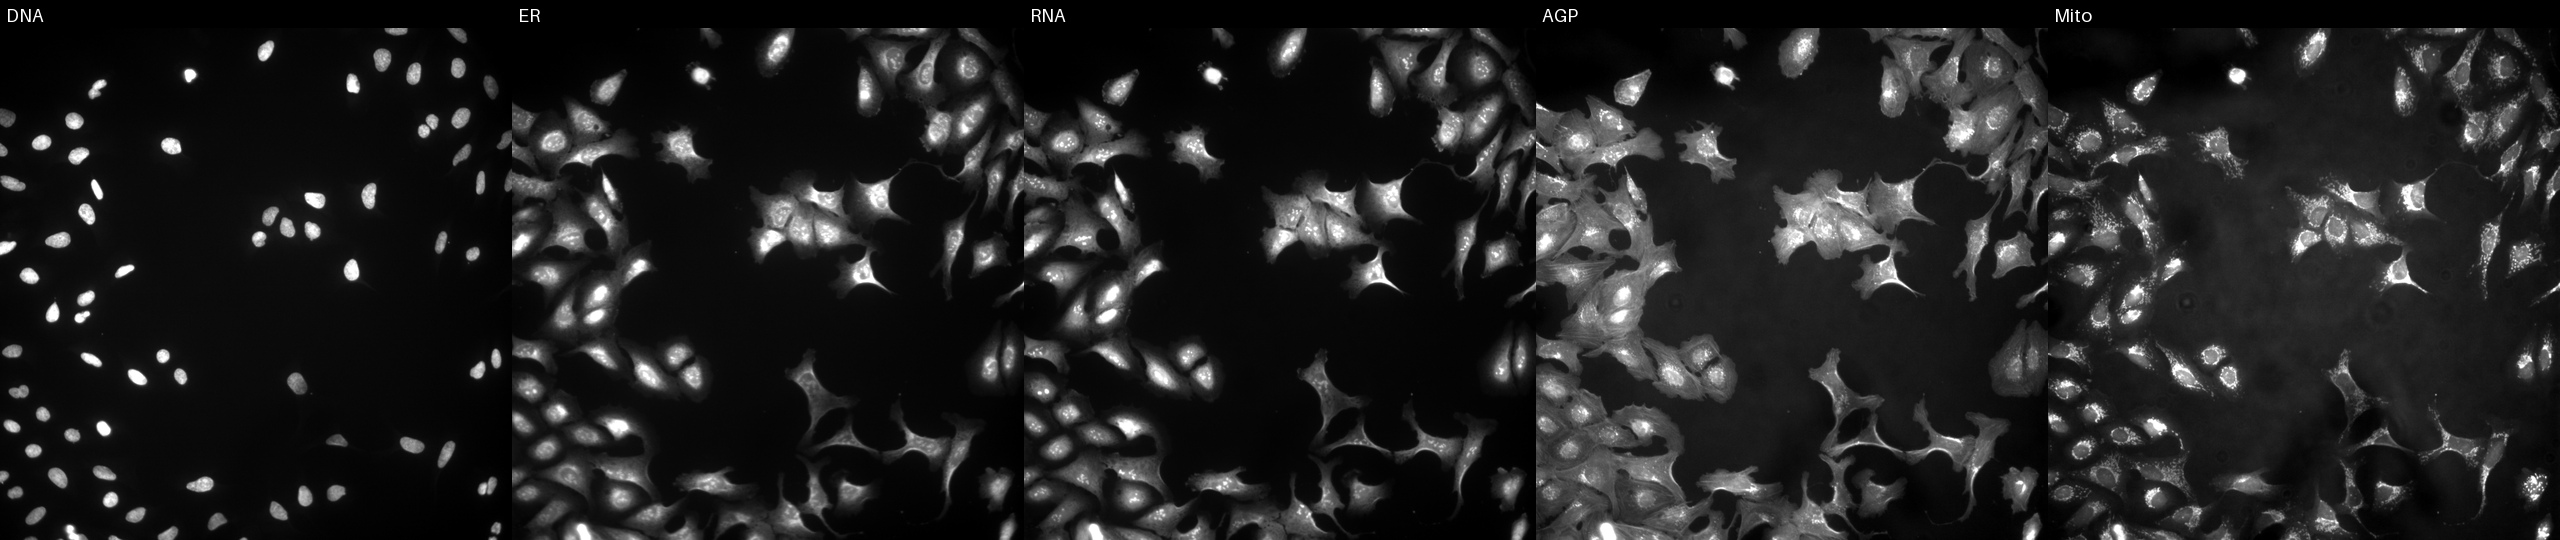
U2OS cells, Cell Painting assay, expressing LacZ (ORF negative control). Panels show, left to right, DNA, ER, RNA, AGP, and Mito. Each panel is percentile-stretched 16-bit fluorescence. Source 4, plate BR00123506, well A03.